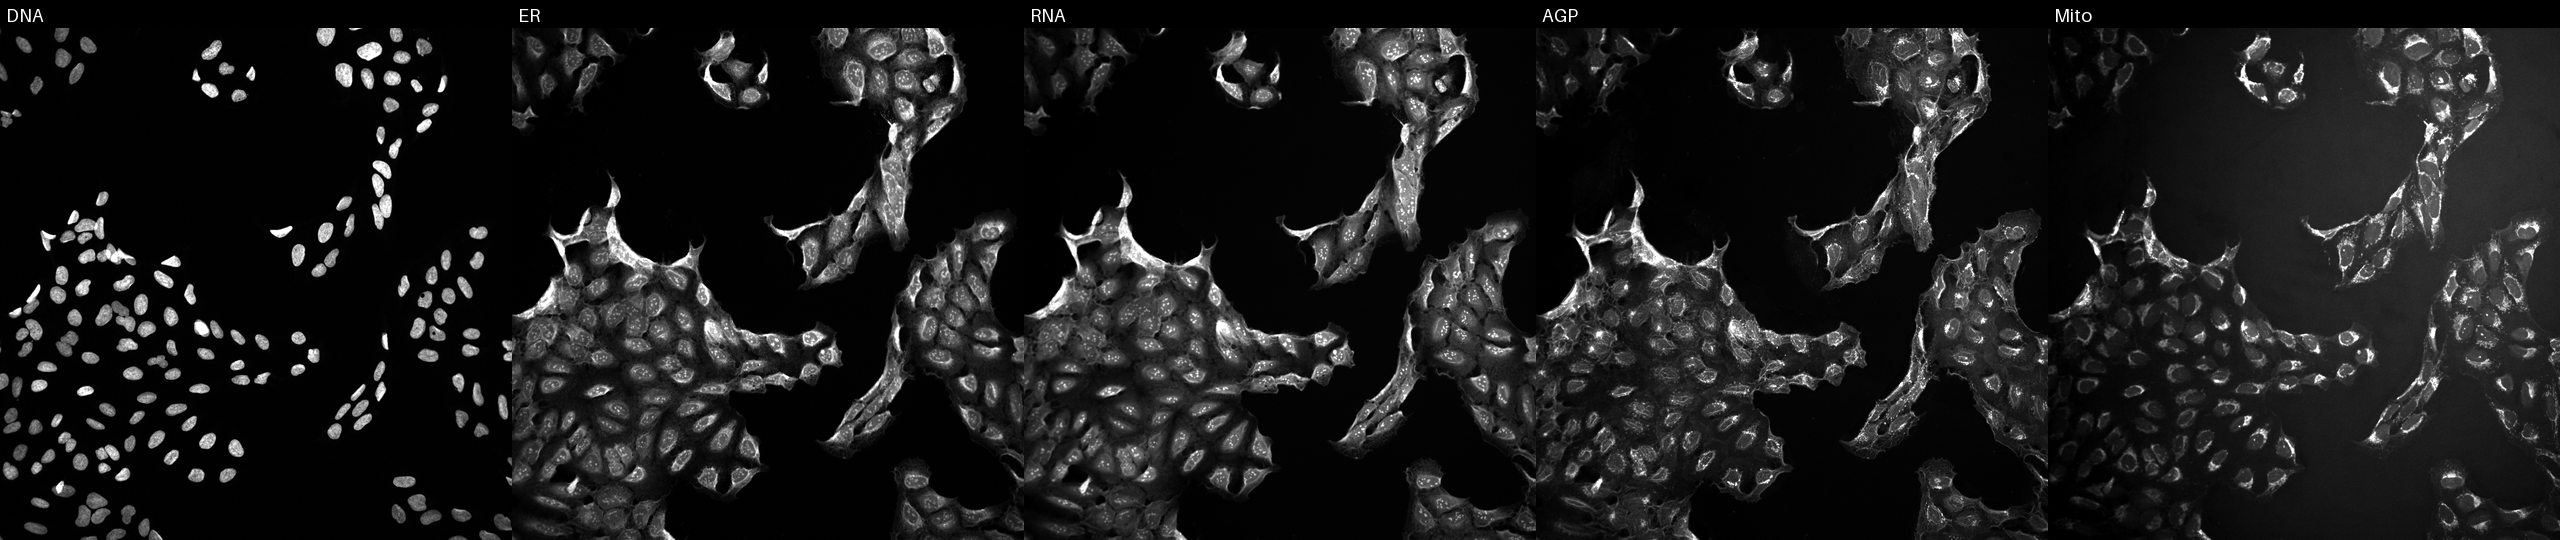
Panels show, left to right, DNA (nuclei); ER (endoplasmic reticulum); RNA (nucleoli and cytoplasmic RNA); AGP (actin cytoskeleton, Golgi, and plasma membrane); Mito (mitochondria). U2OS osteosarcoma cells perturbed with a small-molecule compound (InChIKey JVGBTTIJPBFLTE-UHFFFAOYSA-N). Cell Painting assay, JUMP-CP dataset. Source 10, plate Dest210803-153958, well L17.